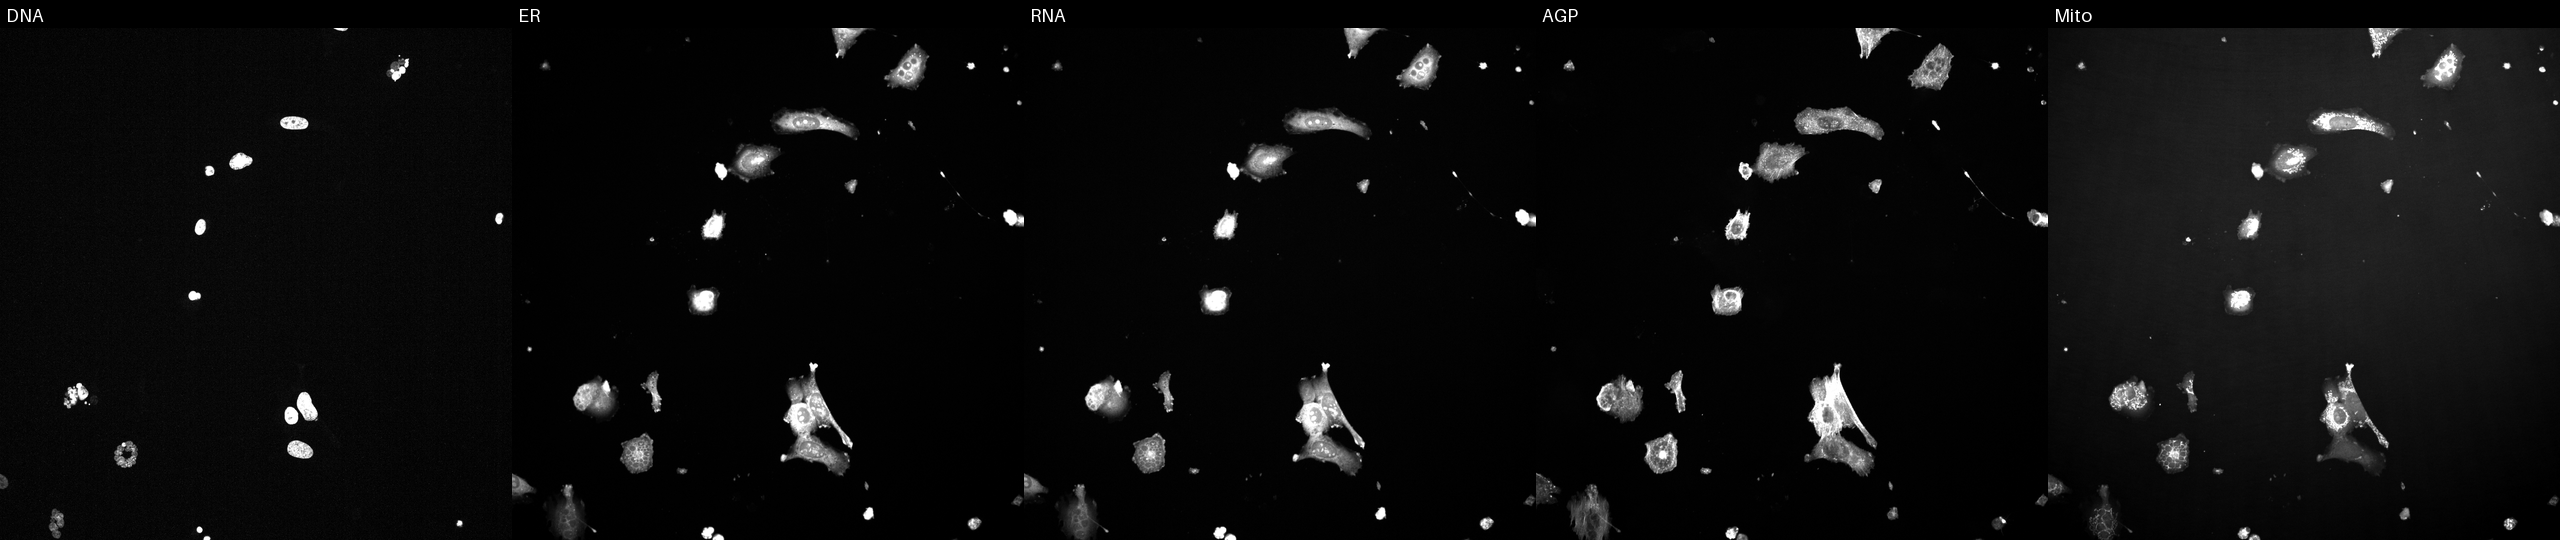
From left to right: Hoechst 33342, concanavalin A, SYTO 14, phalloidin and WGA, MitoTracker. U2OS osteosarcoma cells perturbed with a small-molecule compound (InChIKey MTJHLONVHHPNSI-UHFFFAOYSA-N). Cell Painting assay, JUMP-CP dataset.